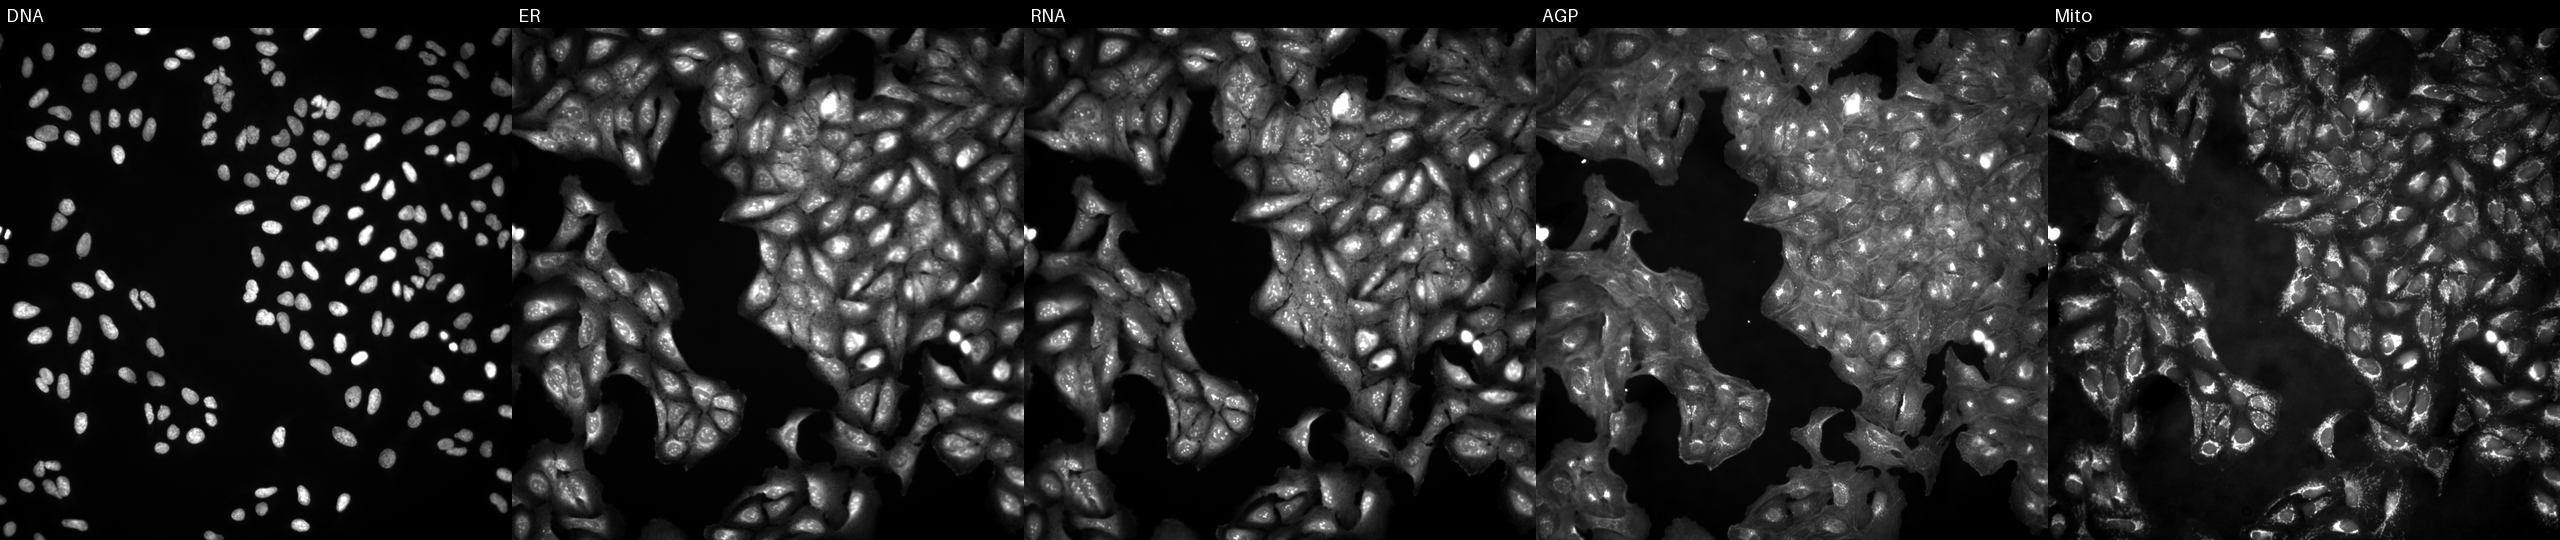
JUMP Cell Painting — ORF plate. U2OS cells in an empty control well (no perturbation) (JUMP id JCP2022_999999). Channels (left→right): Hoechst 33342, concanavalin A, SYTO 14, phalloidin and WGA, MitoTracker. Source 4, plate BR00123946, well H22.